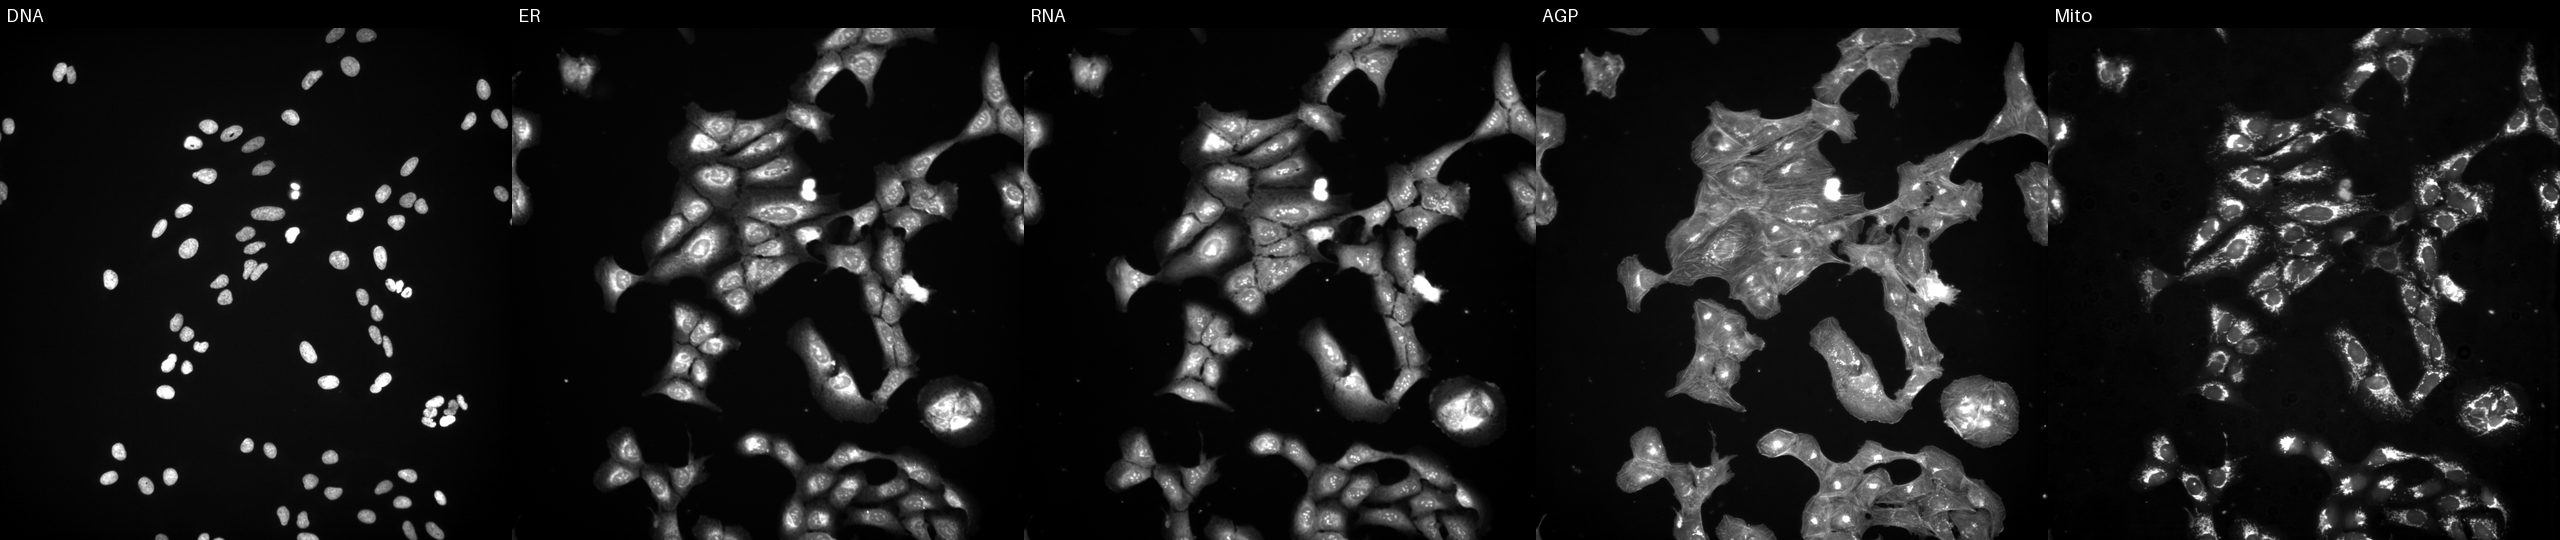
High-content fluorescence microscopy (Cell Painting). Cell line: U2OS. Perturbation: perturbed with a small-molecule compound (InChIKey FRYCCZAEQMQZNB-UHFFFAOYSA-N) (JUMP id JCP2022_022568). Panels show, left to right, Hoechst 33342, concanavalin A, SYTO 14, phalloidin and WGA, MitoTracker.